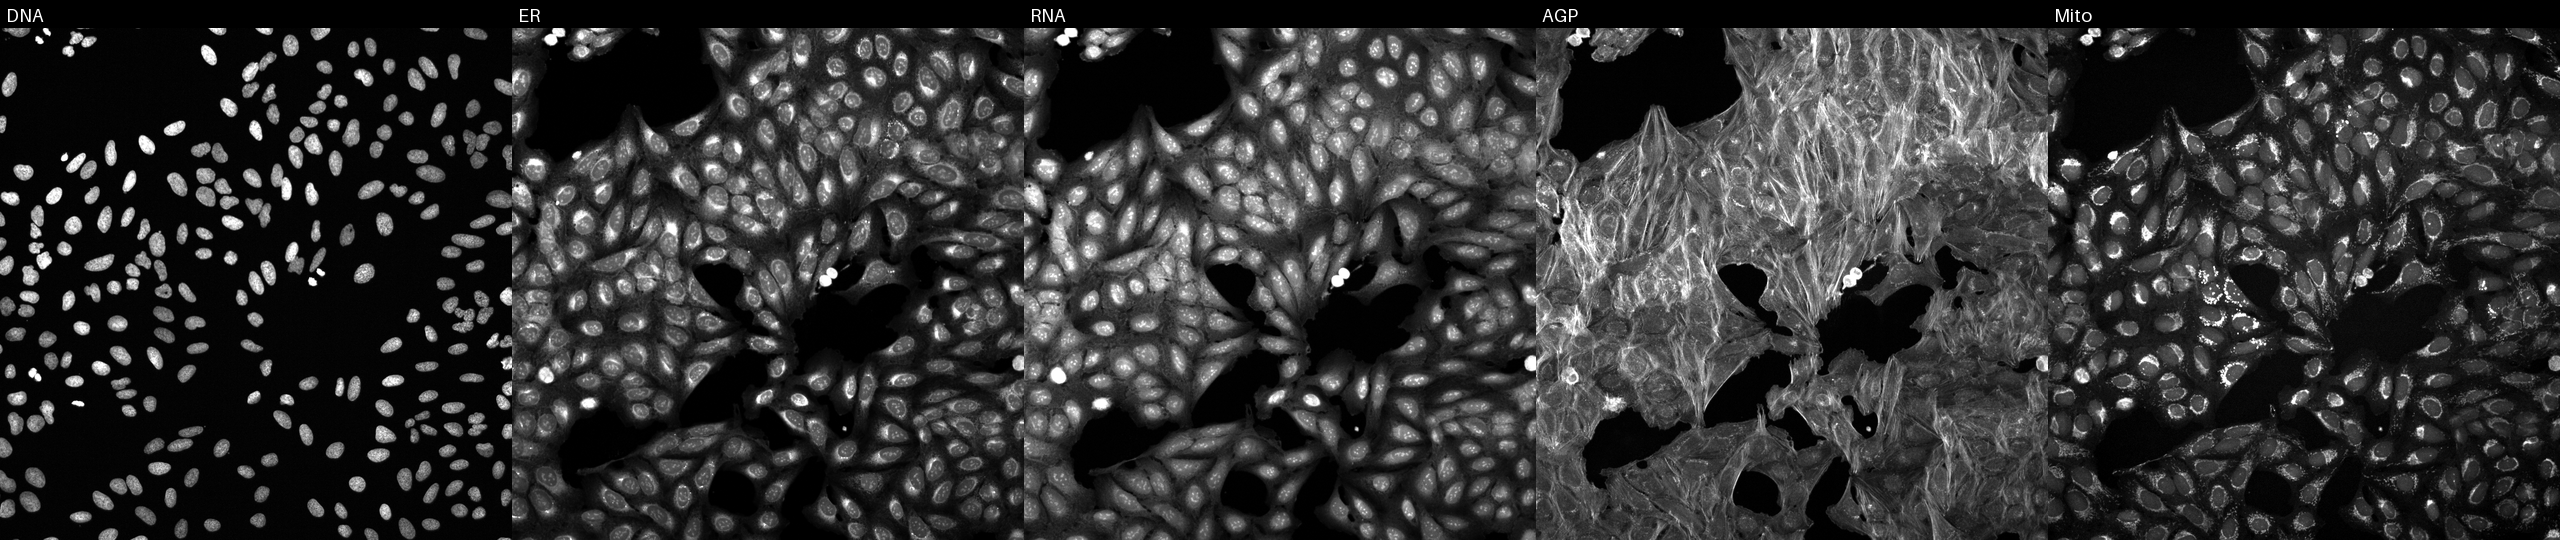
This image strip shows the five Cell Painting channels for a single field of U2OS cells exposed to a small-molecule compound (JUMP id JCP2022_031393). From left to right: DNA, ER, RNA, AGP, and Mito.